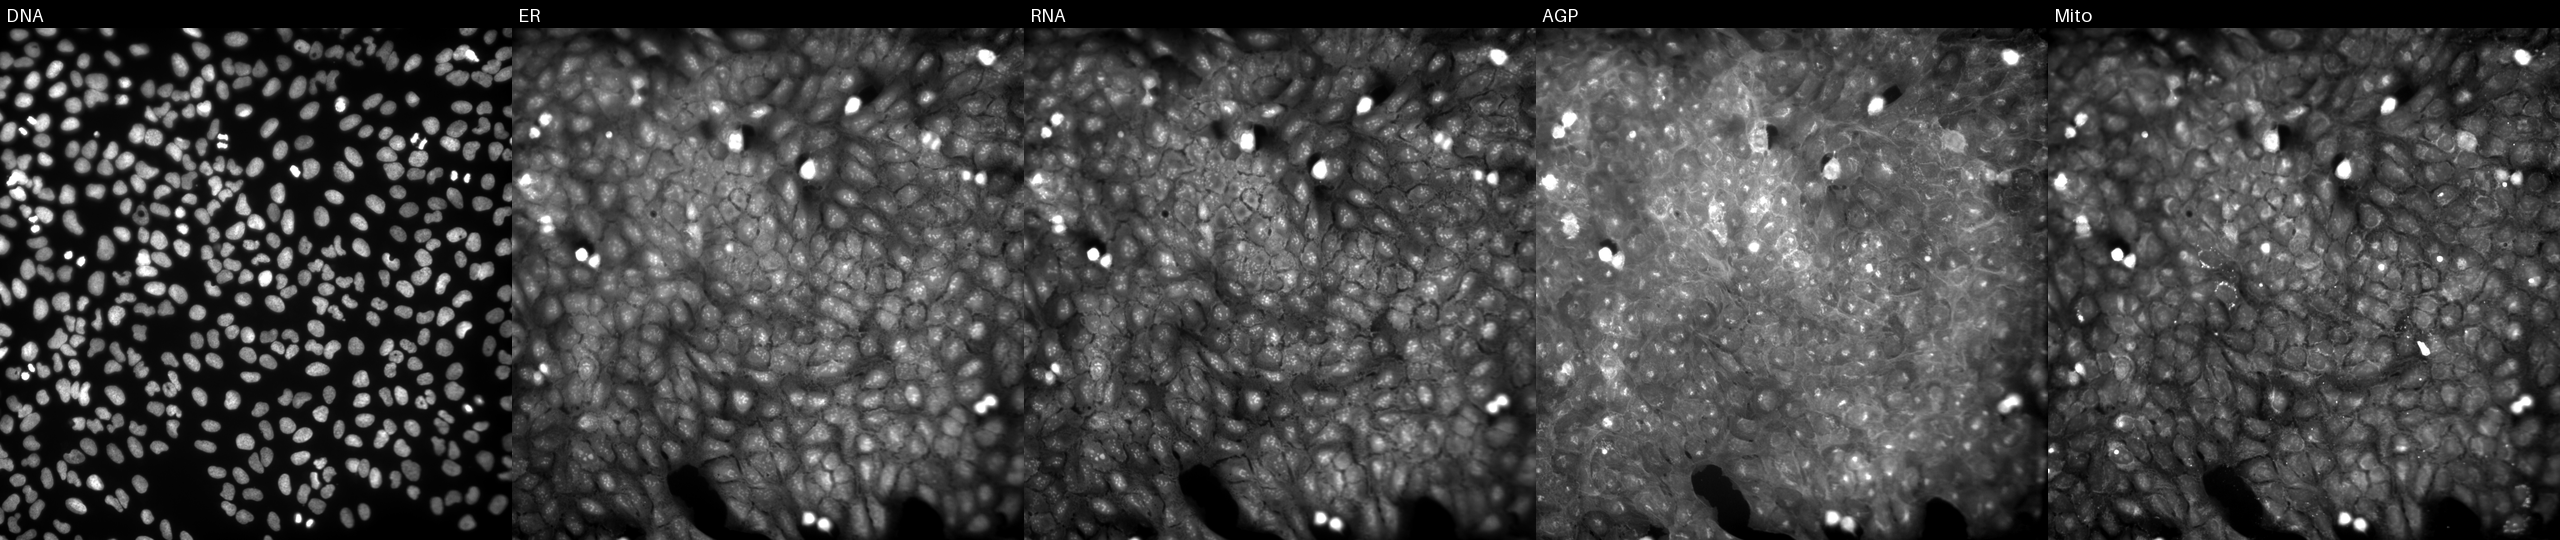
U2OS cells, Cell Painting assay, treated with a small-molecule compound. Panels show, left to right, Hoechst 33342, concanavalin A, SYTO 14, phalloidin and WGA, MitoTracker. Each panel is percentile-stretched 16-bit fluorescence.